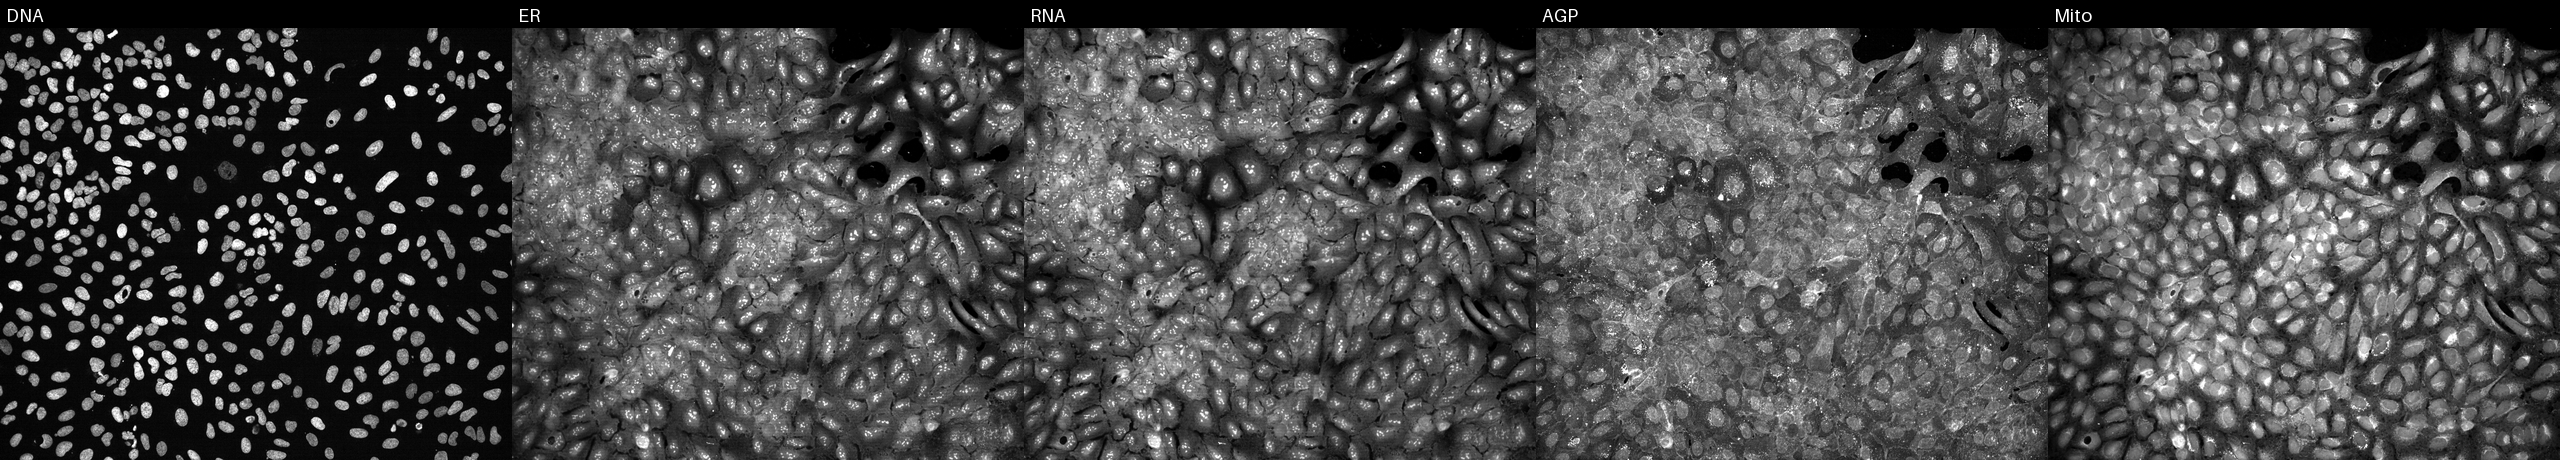
U2OS cells, Cell Painting assay, CRISPR-edited to disrupt CPS1 (JUMP id JCP2022_801483). Panels show, left to right, Hoechst 33342, concanavalin A, SYTO 14, phalloidin and WGA, MitoTracker. Each panel is percentile-stretched 16-bit fluorescence.